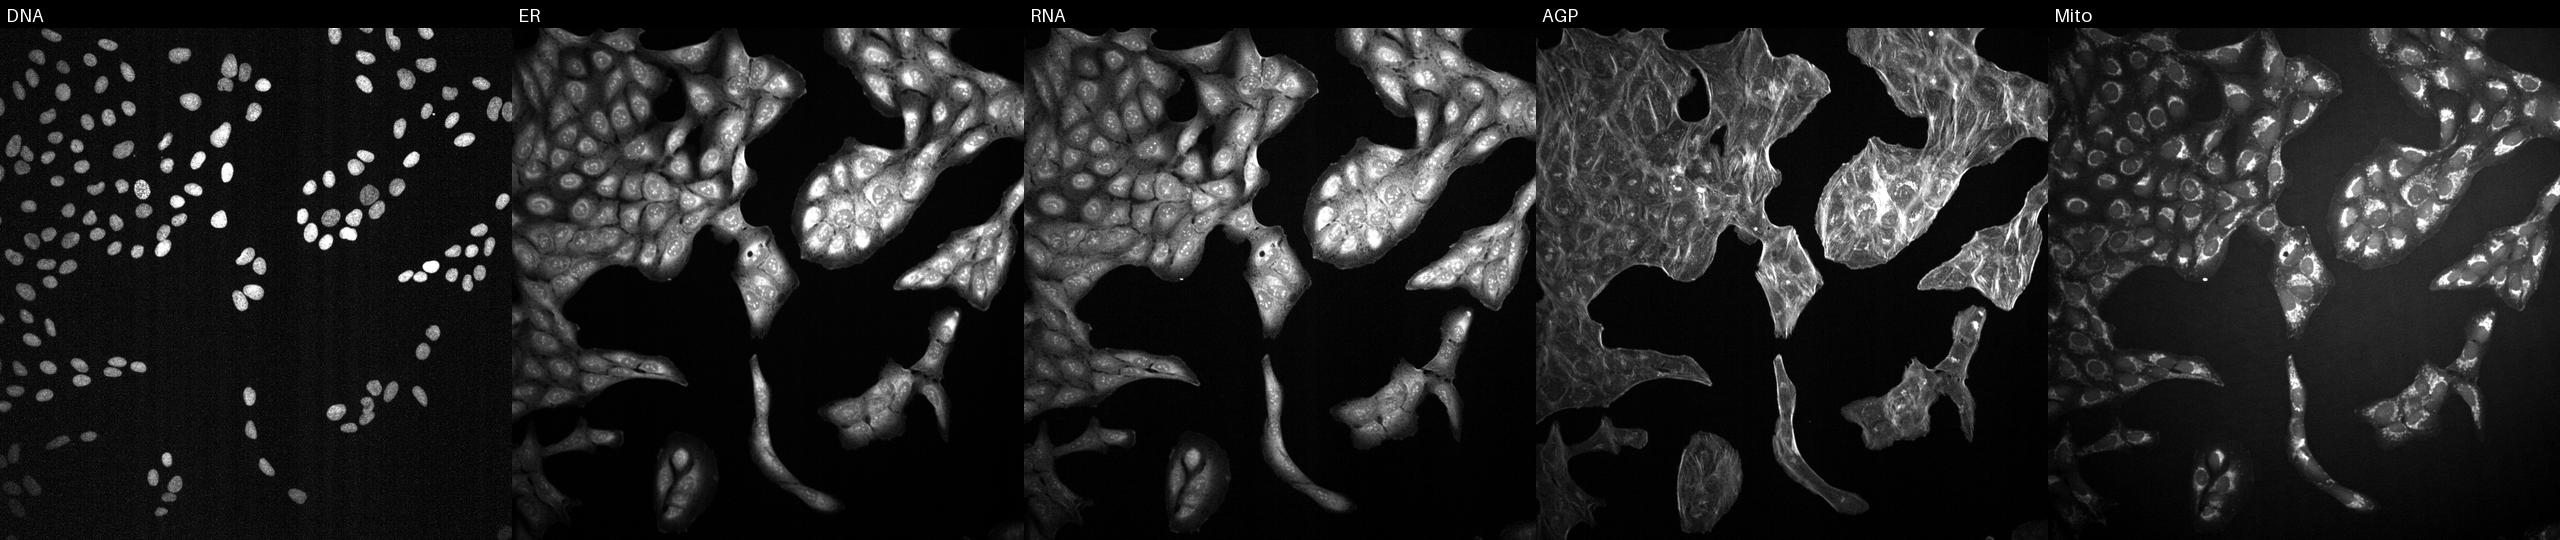
This image strip shows the five Cell Painting channels for a single field of U2OS cells exposed to DMSO alone as a negative control (JUMP id JCP2022_033924). Channels (left→right): DNA, ER, RNA, AGP, and Mito.